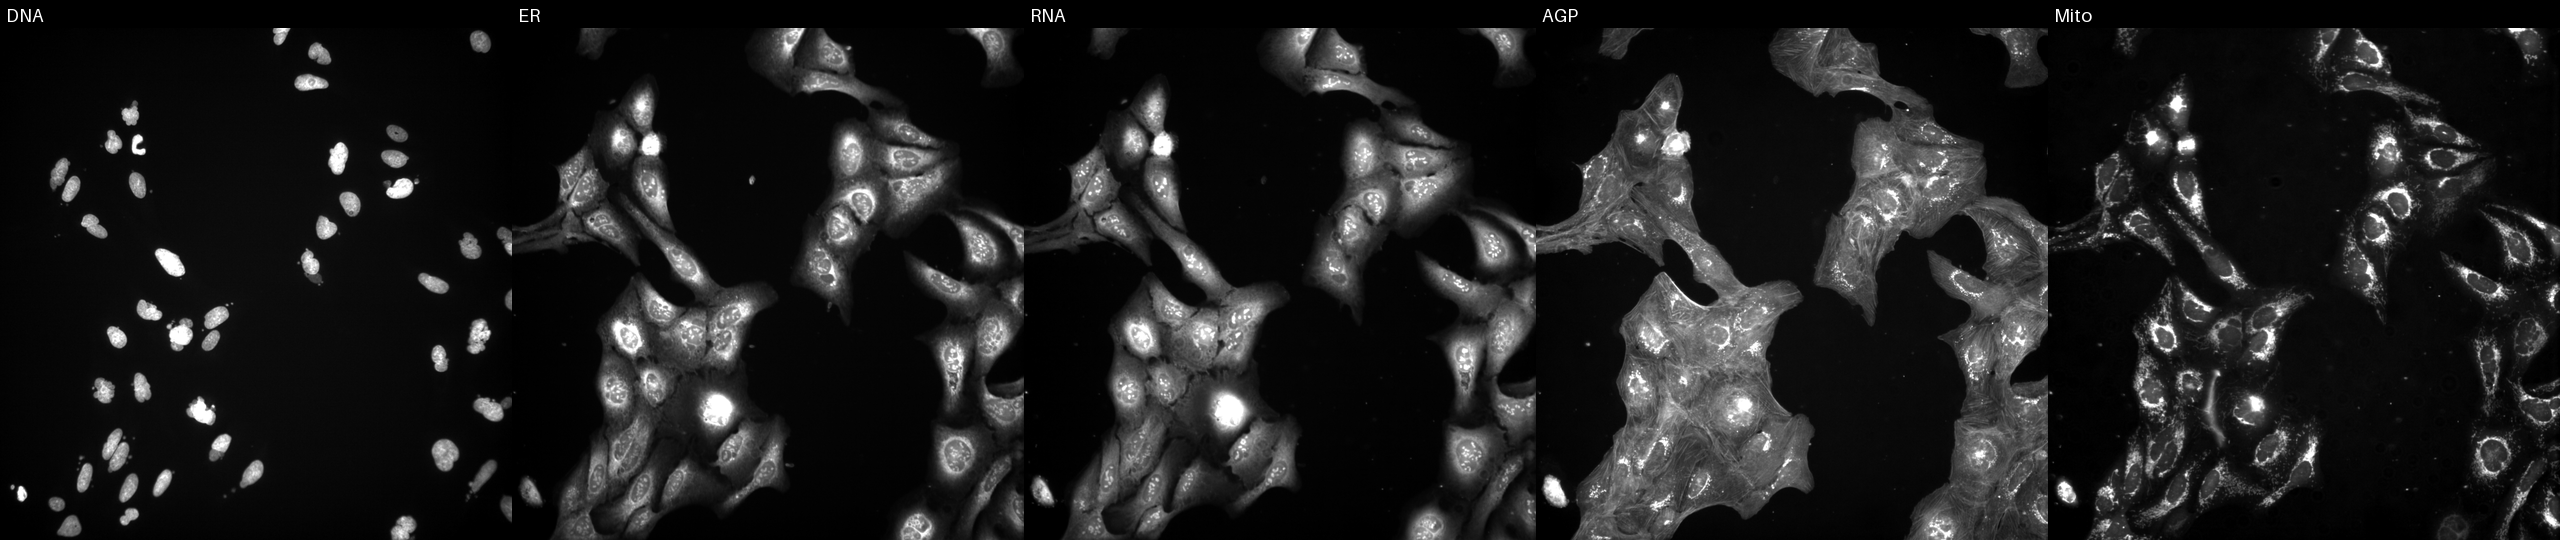
This image strip shows the five Cell Painting channels for a single field of U2OS cells treated with a small-molecule compound (InChIKey KRBSMMVJJVHVCB-UHFFFAOYSA-N) (JUMP id JCP2022_046462). Panels show, left to right, DNA (nuclei); ER (endoplasmic reticulum); RNA (nucleoli and cytoplasmic RNA); AGP (actin cytoskeleton, Golgi, and plasma membrane); Mito (mitochondria).